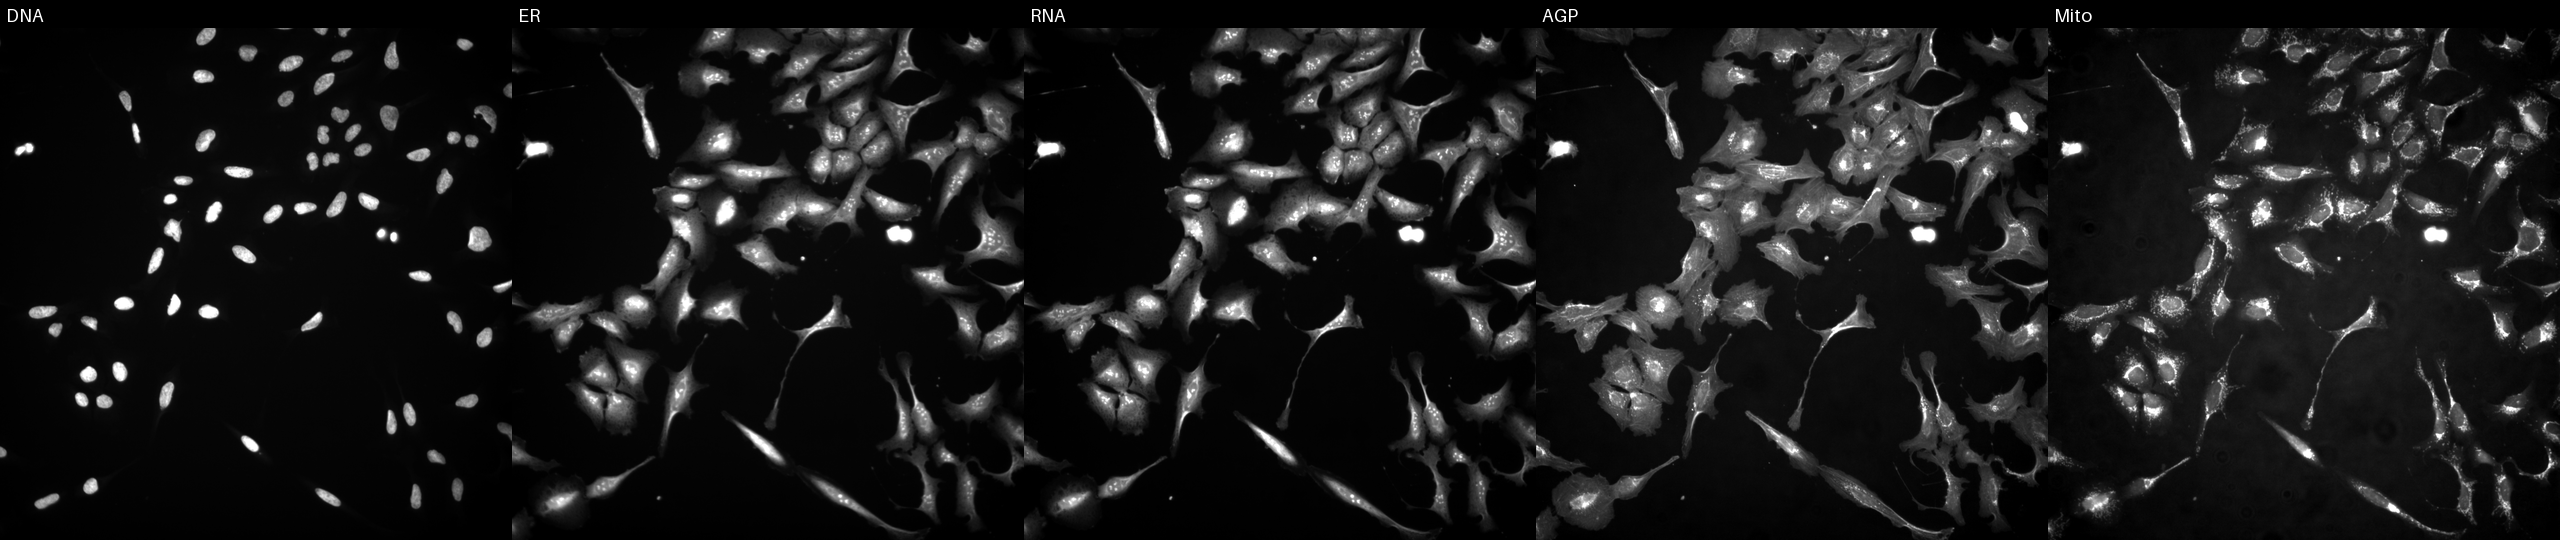
Panels show, left to right, DNA (nuclei); ER (endoplasmic reticulum); RNA (nucleoli and cytoplasmic RNA); AGP (actin cytoskeleton, Golgi, and plasma membrane); Mito (mitochondria). U2OS osteosarcoma cells transduced with an ORF construct for TWIST2. Cell Painting assay, JUMP-CP dataset.